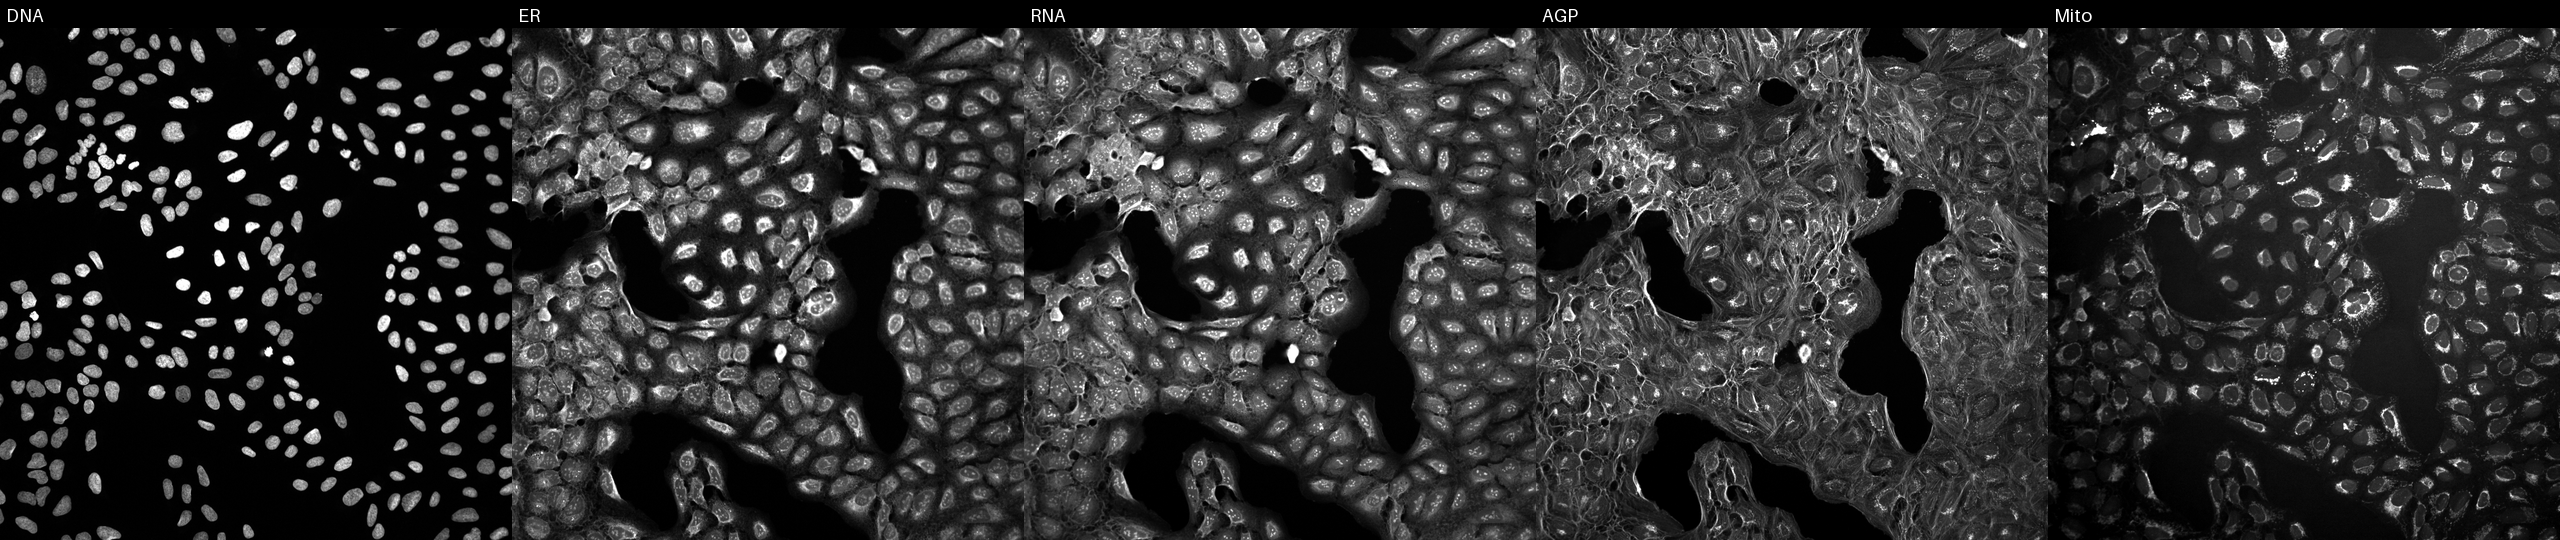
Five-channel Cell Painting image of U2OS cells untreated (empty-well control). Channels (left→right): Hoechst 33342, concanavalin A, SYTO 14, phalloidin and WGA, MitoTracker. Source 10, plate Dest210531-152324, well K09.